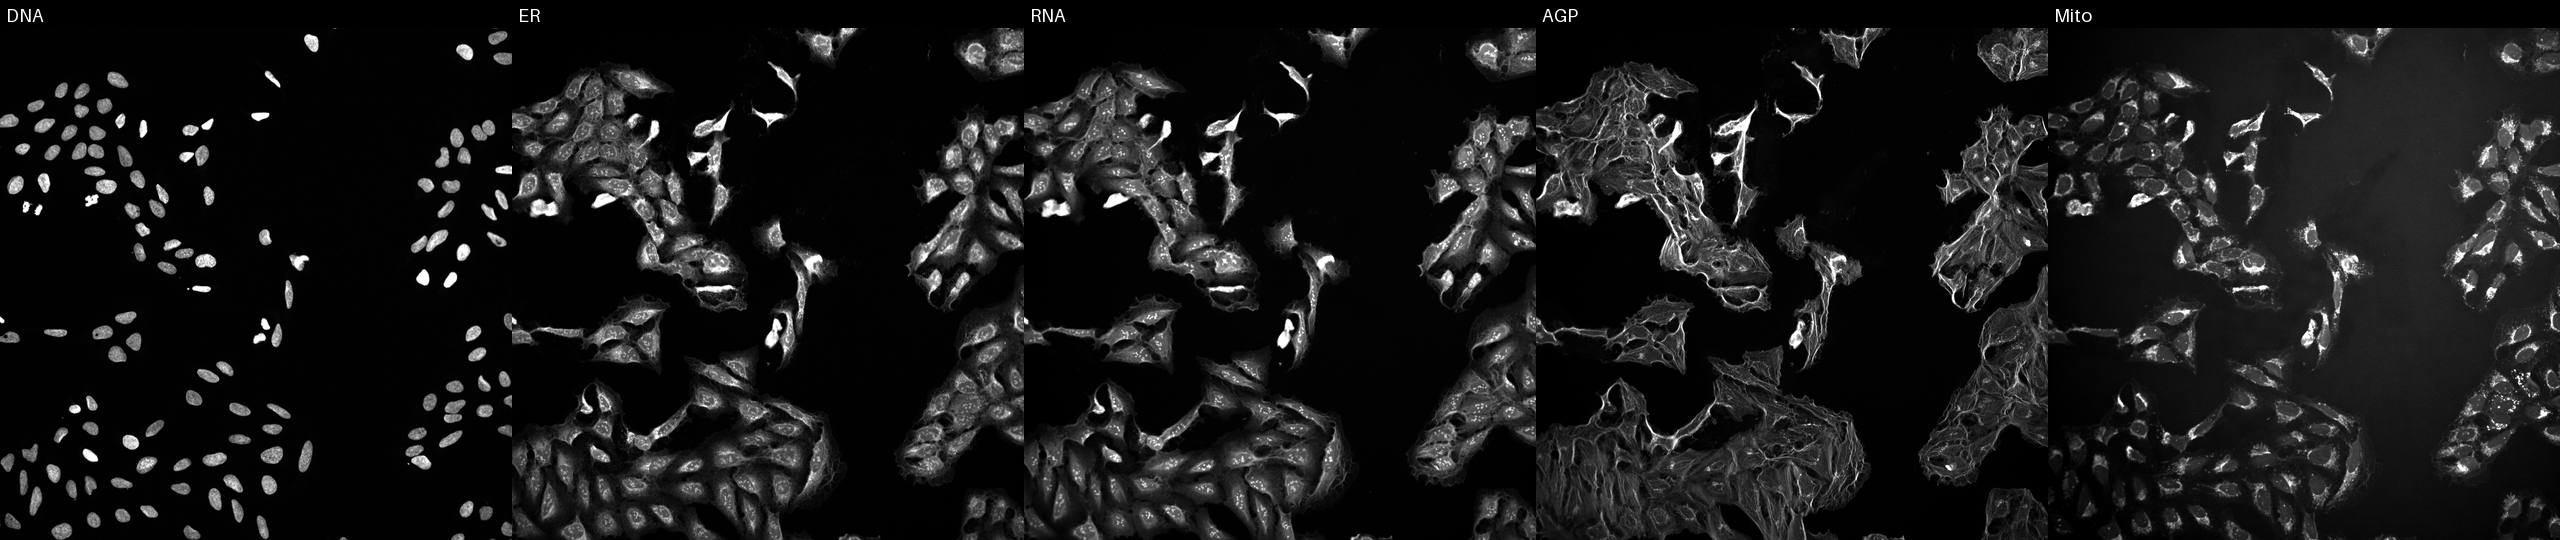
High-content fluorescence microscopy (Cell Painting). Cell line: U2OS. Perturbation: perturbed with a small-molecule compound (InChIKey PYEFPDQFAZNXLI-UHFFFAOYSA-N) (JUMP id JCP2022_071733). Panels show, left to right, Hoechst 33342, concanavalin A, SYTO 14, phalloidin and WGA, MitoTracker.